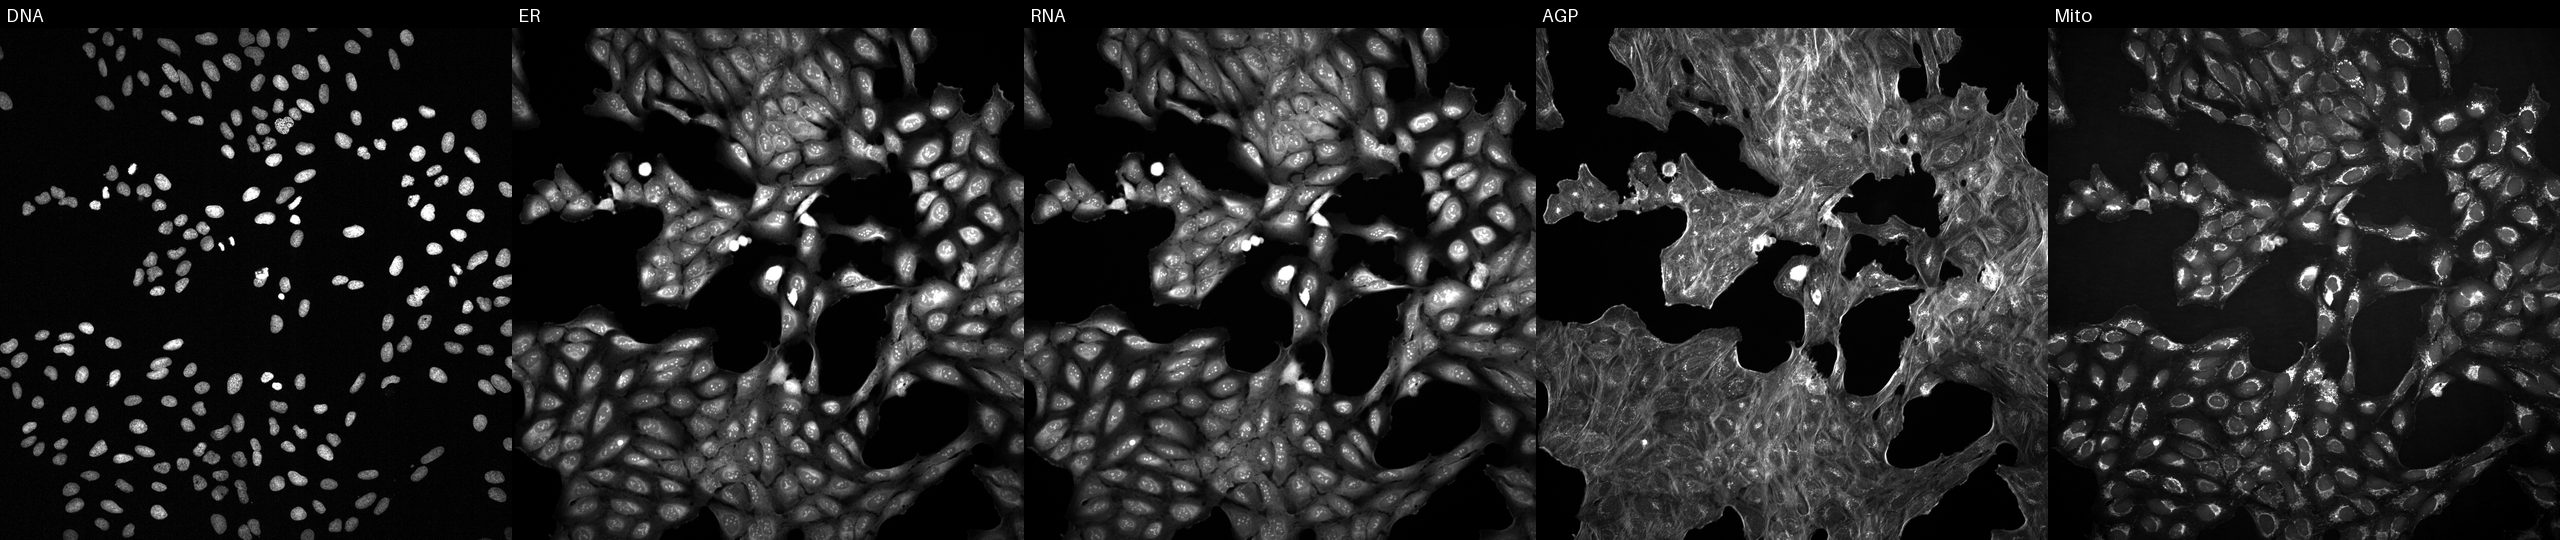
U2OS cells, Cell Painting assay, perturbed with a small-molecule compound (InChIKey AIYSSVJRTPWSJG-UHFFFAOYSA-N) [SMILES: CCn1c(CCC(N)=O)nnc1SCc1cccc(C(=O)O)c1]. From left to right: DNA (nuclei); ER (endoplasmic reticulum); RNA (nucleoli and cytoplasmic RNA); AGP (actin cytoskeleton, Golgi, and plasma membrane); Mito (mitochondria). Each panel is percentile-stretched 16-bit fluorescence. Source 2, plate 1053601756, well C19.